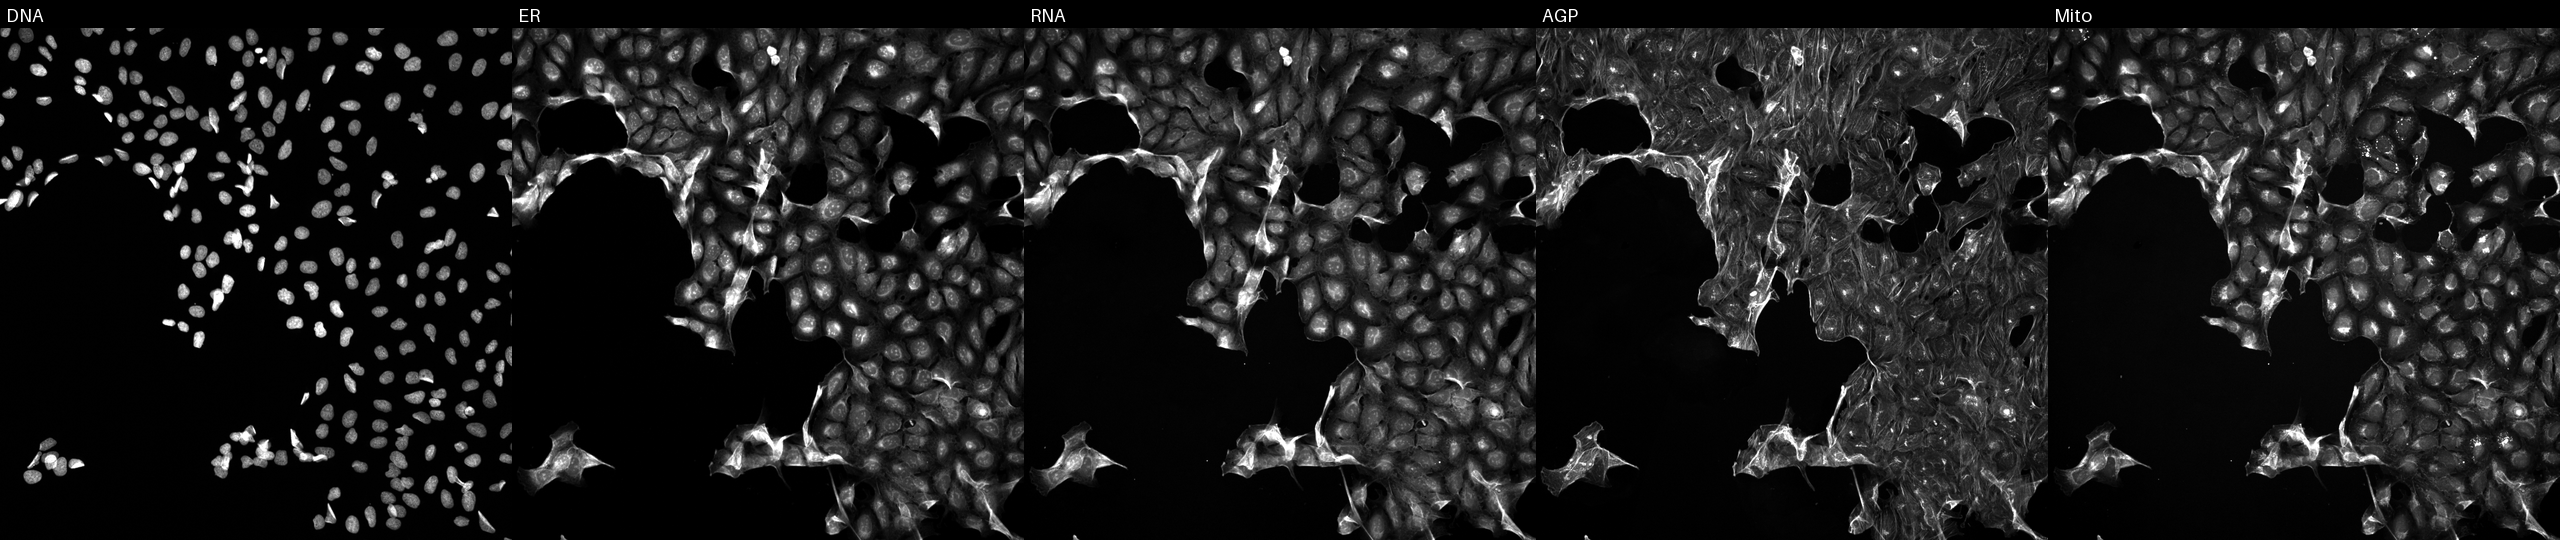
JUMP Cell Painting — COMPOUND plate. U2OS cells exposed to the positive-control compound TC-S-7004. From left to right: Hoechst 33342, concanavalin A, SYTO 14, phalloidin and WGA, MitoTracker.